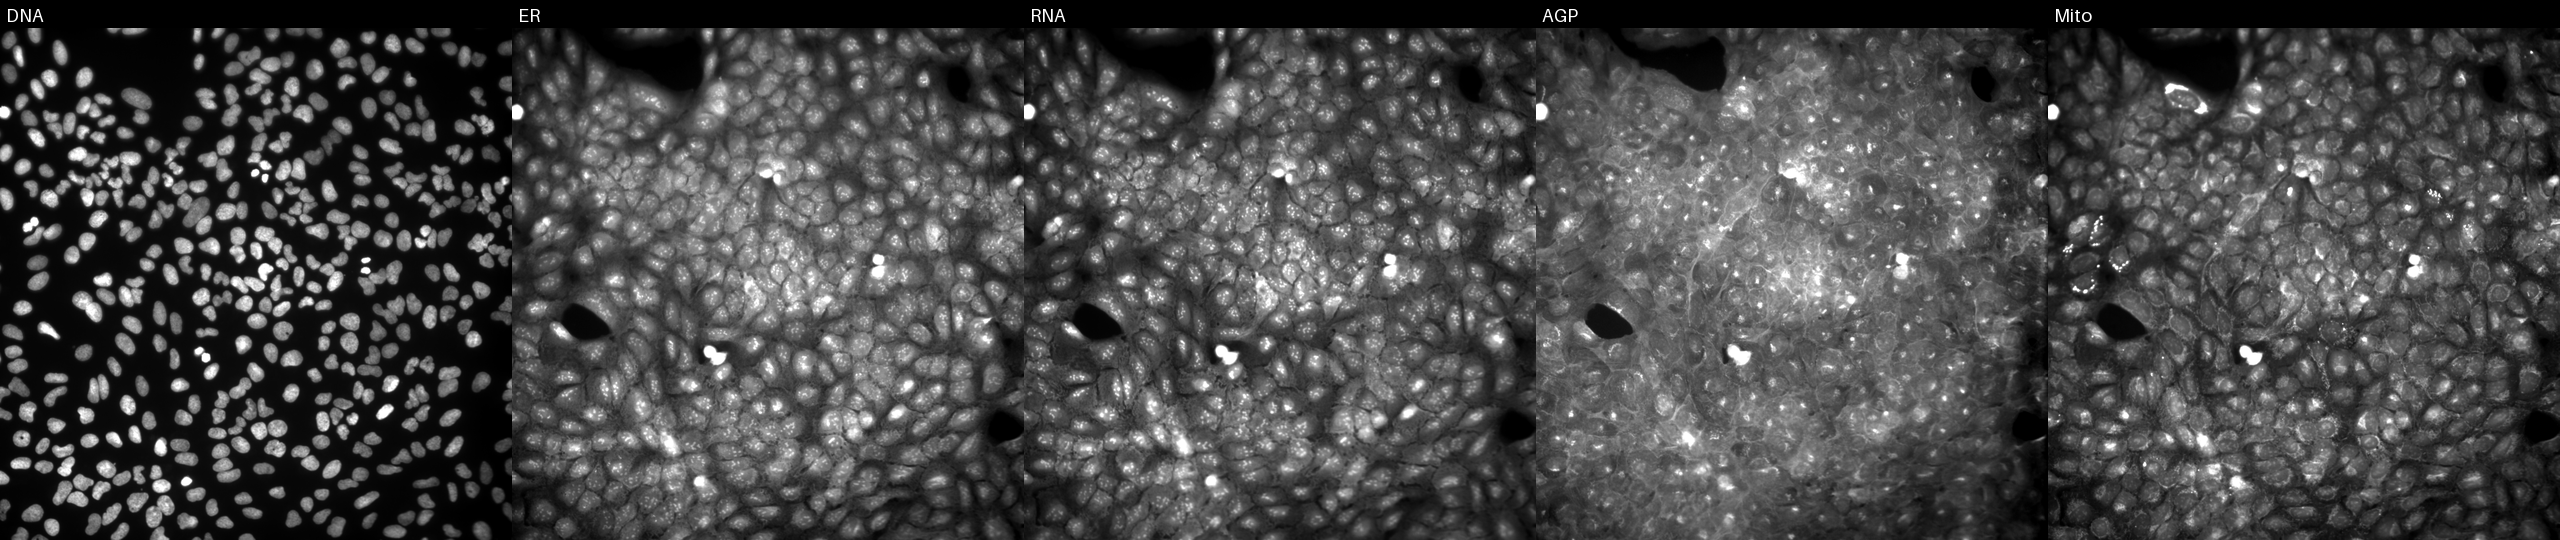
JUMP Cell Painting — COMPOUND plate. U2OS cells perturbed with a small-molecule compound (InChIKey OYJXUAABDVJXMF-UHFFFAOYSA-N). Panels show, left to right, DNA, ER, RNA, AGP, and Mito.